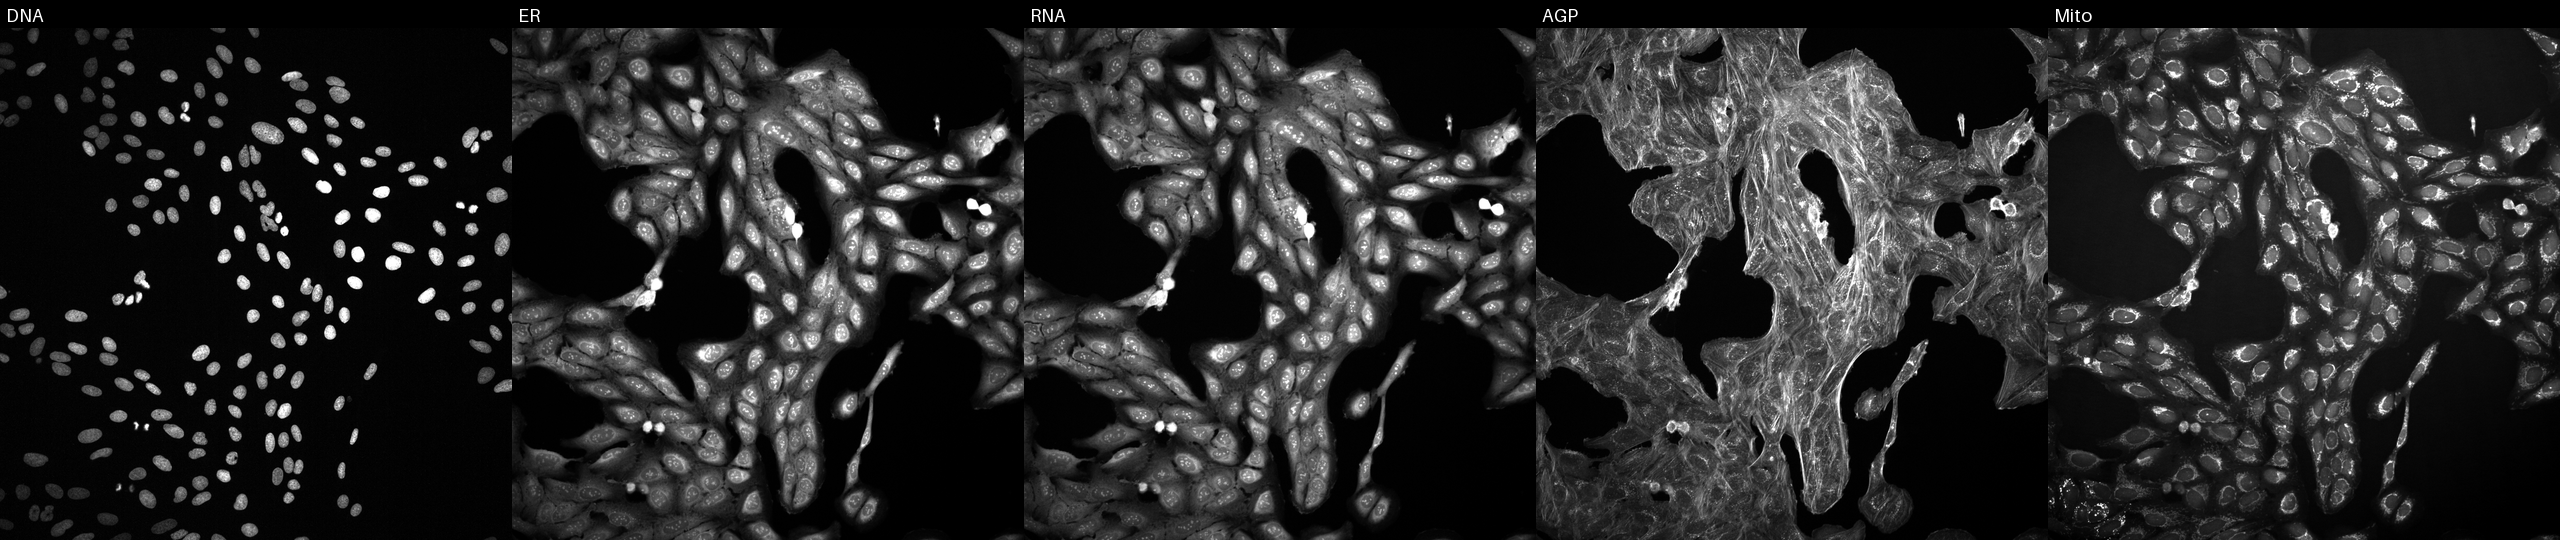
Panels show, left to right, DNA (nuclei); ER (endoplasmic reticulum); RNA (nucleoli and cytoplasmic RNA); AGP (actin cytoskeleton, Golgi, and plasma membrane); Mito (mitochondria). U2OS osteosarcoma cells exposed to a small-molecule compound (InChIKey ZMUSCGJNJYXJBP-UHFFFAOYSA-N) (JUMP id JCP2022_114322). Cell Painting assay, JUMP-CP dataset. Source 2, plate 1053597936, well G05.